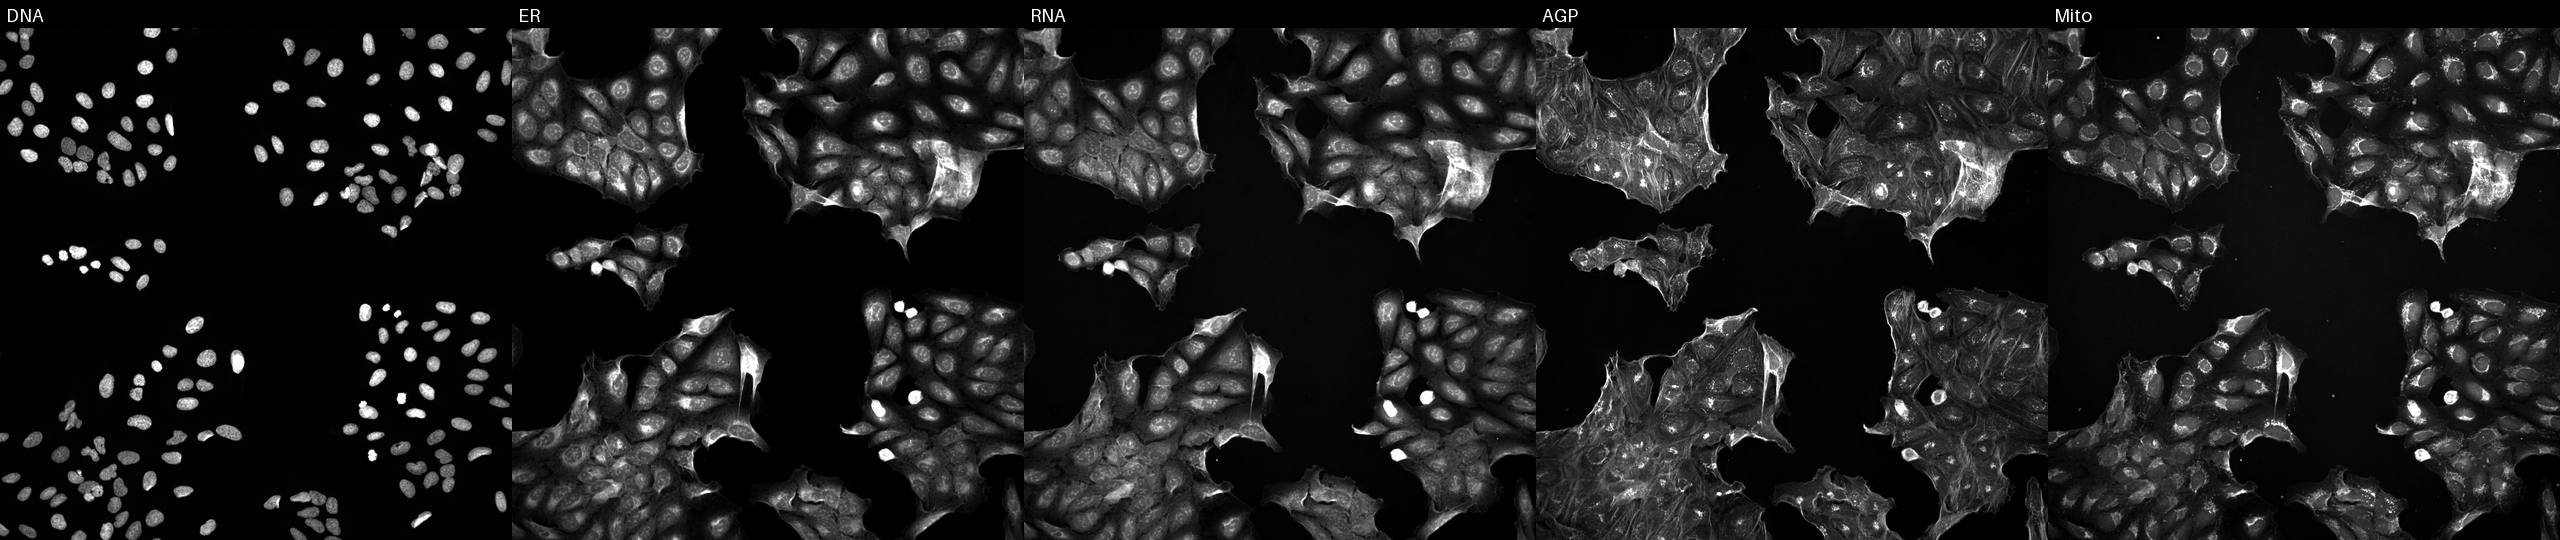
U2OS cells, Cell Painting assay, treated with a small-molecule compound (InChIKey WLBUICQBNZXIDJ-UHFFFAOYSA-N). From left to right: DNA (nuclei); ER (endoplasmic reticulum); RNA (nucleoli and cytoplasmic RNA); AGP (actin cytoskeleton, Golgi, and plasma membrane); Mito (mitochondria). Each panel is percentile-stretched 16-bit fluorescence. Source 5, plate ACPJUM051, well A17.